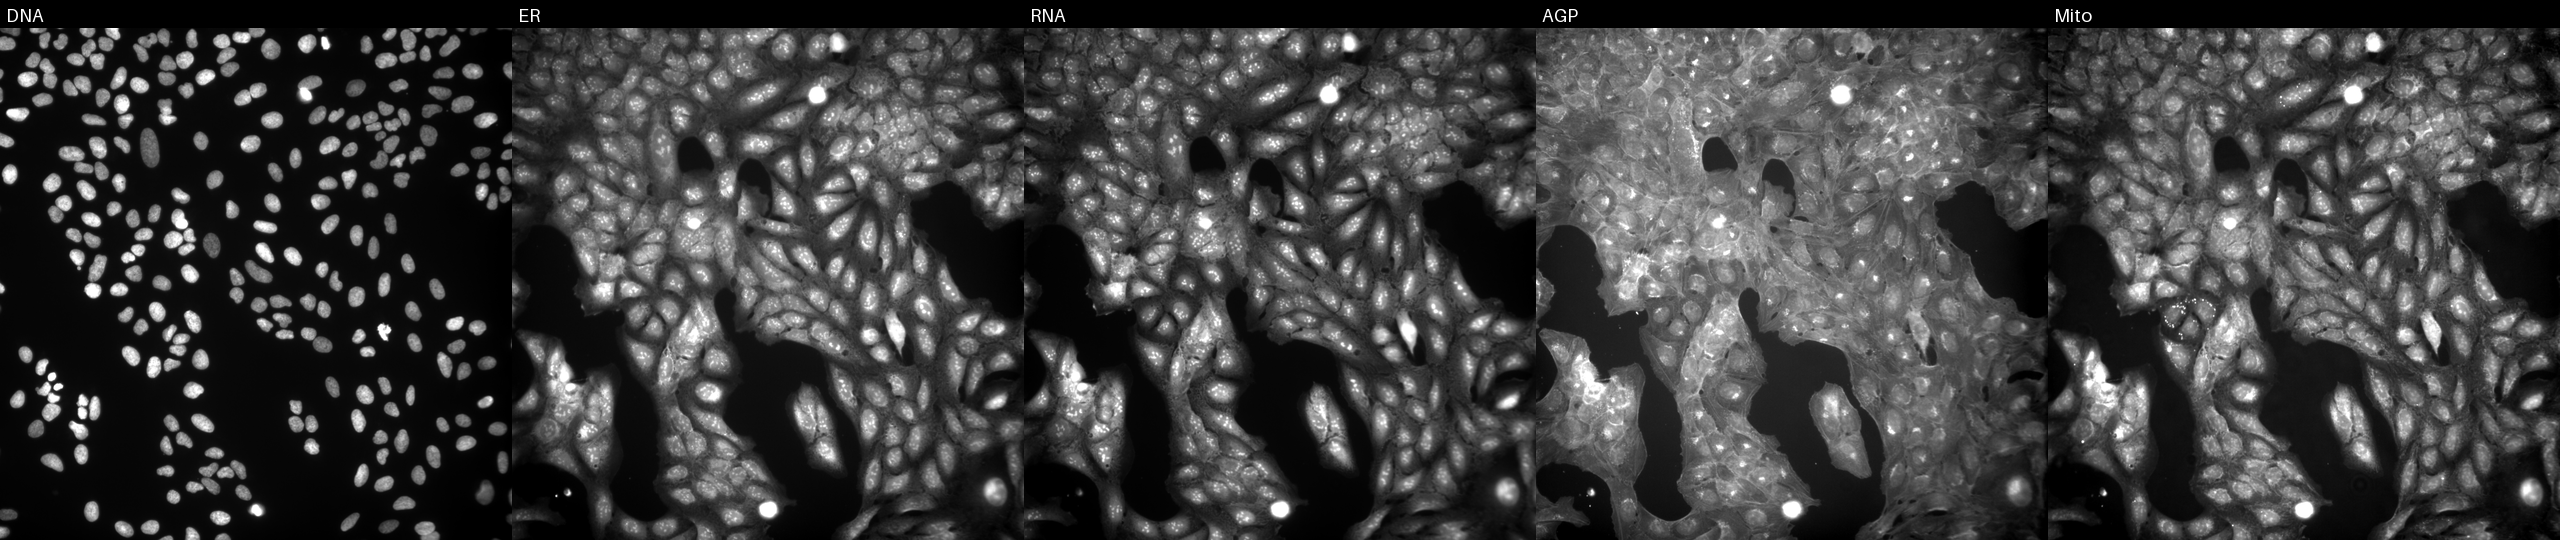
High-content fluorescence microscopy (Cell Painting). Cell line: U2OS. Perturbation: exposed to a small-molecule compound (InChIKey BCRGFCUJTAWAGJ-UHFFFAOYSA-N). Channels (left→right): DNA, ER, RNA, AGP, and Mito. Source 9, plate GR00003382, well A39.